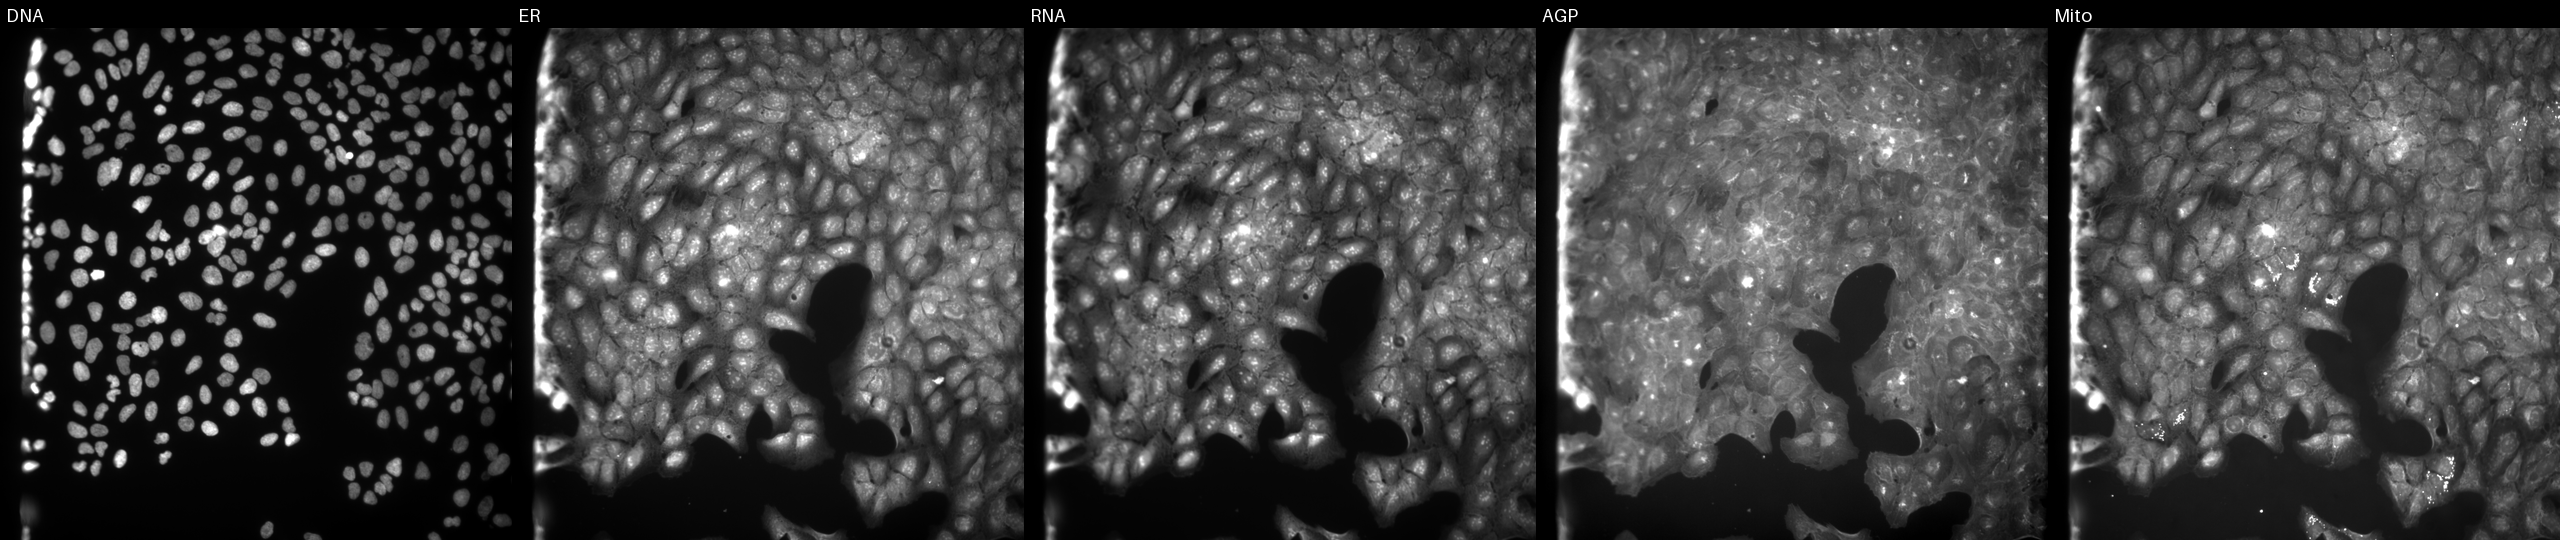
JUMP Cell Painting — COMPOUND plate. U2OS cells treated with quinidine (positive-control compound). From left to right: DNA (nuclei); ER (endoplasmic reticulum); RNA (nucleoli and cytoplasmic RNA); AGP (actin cytoskeleton, Golgi, and plasma membrane); Mito (mitochondria). Source 9, plate GR00003382, well O01.